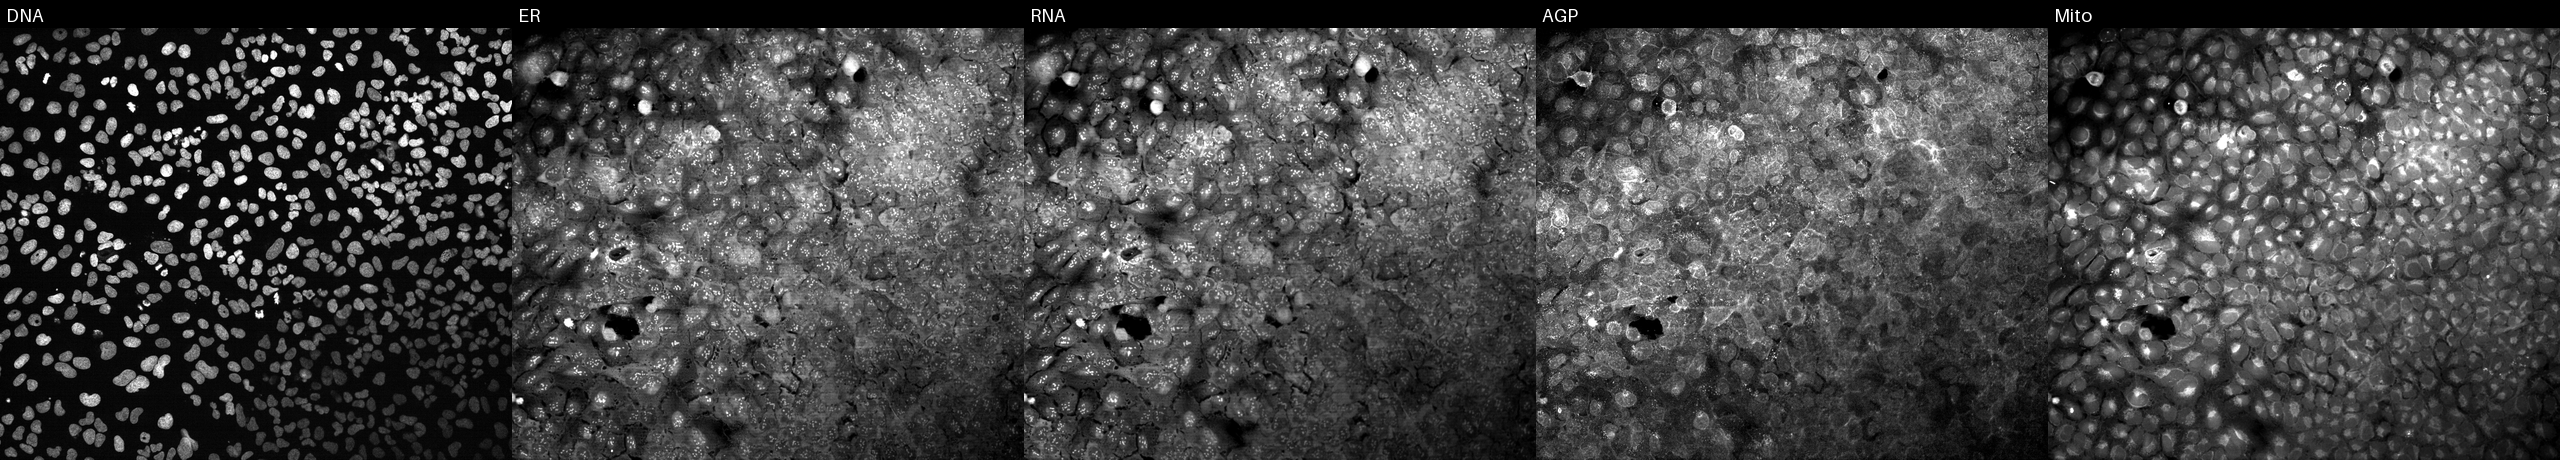
The five panels, left to right, show DNA, ER, RNA, AGP, and Mito. U2OS osteosarcoma cells with RAB2B knocked out by CRISPR. Cell Painting assay, JUMP-CP dataset.